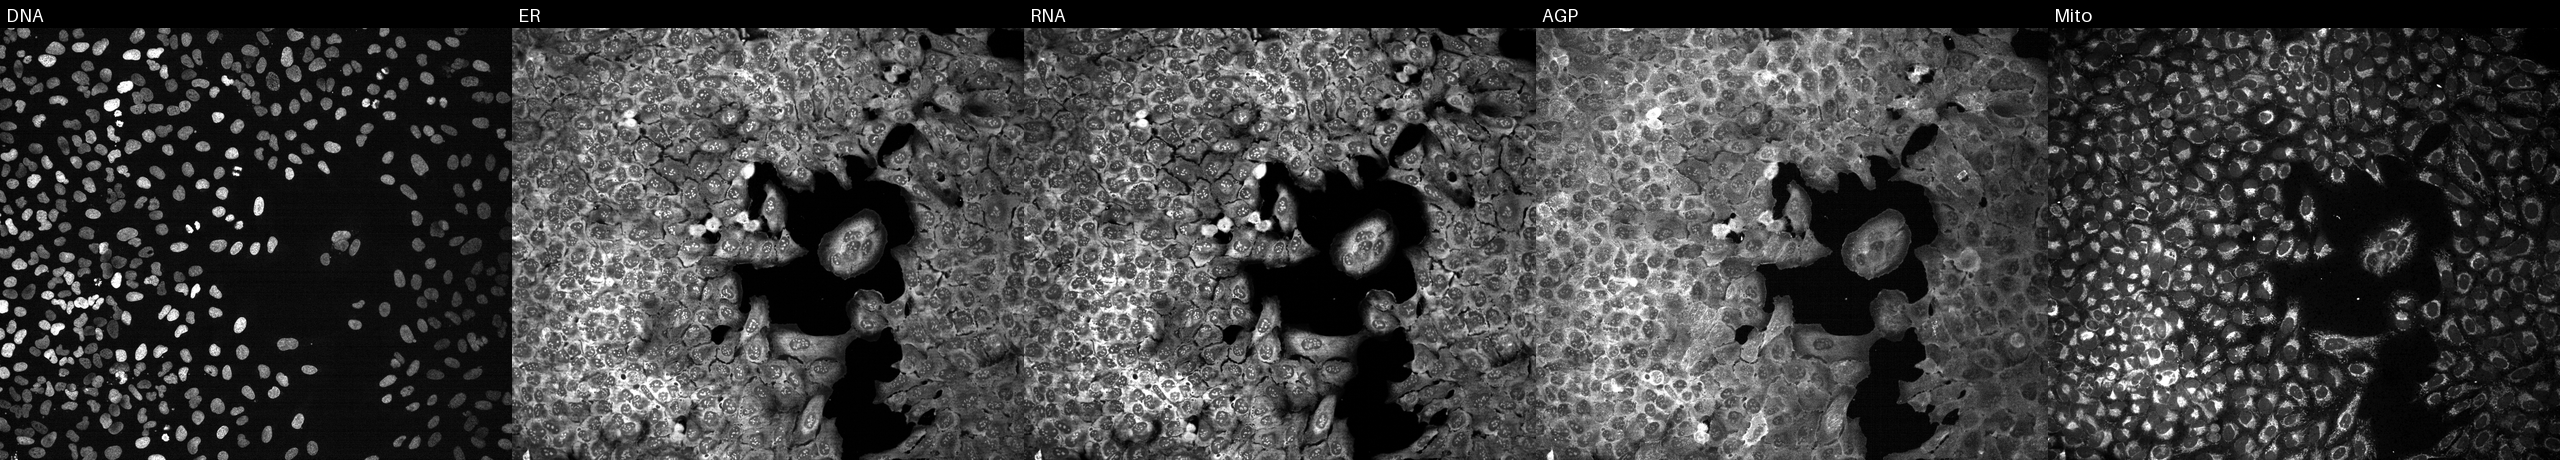
U2OS cells, Cell Painting assay, CRISPR-edited to disrupt GPAT4. The five panels, left to right, show DNA, ER, RNA, AGP, and Mito. Each panel is percentile-stretched 16-bit fluorescence.